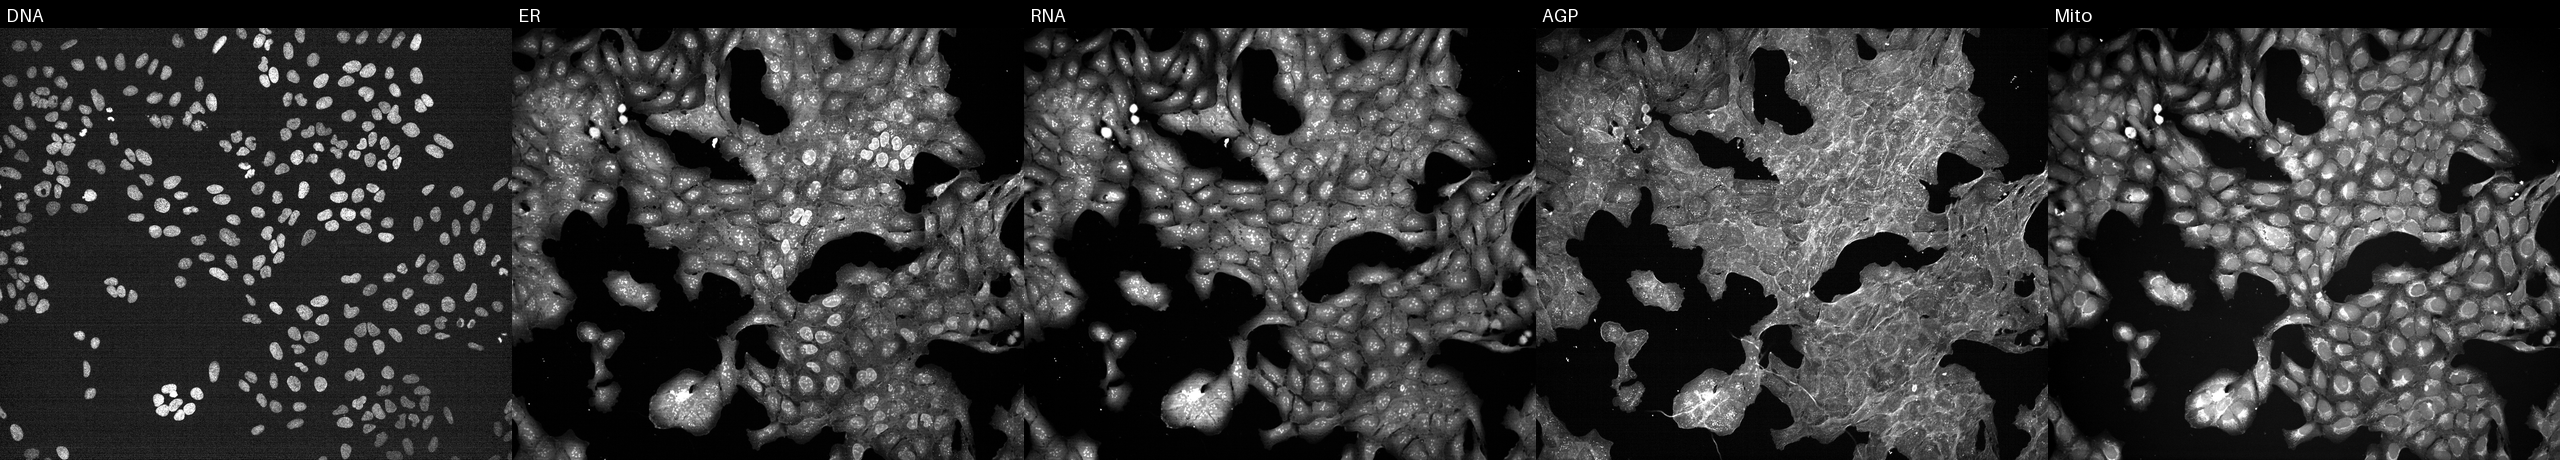
Five-channel Cell Painting image of U2OS cells exposed to a small-molecule compound (InChIKey IIXWYSCJSQVBQM-UHFFFAOYSA-N) (JUMP id JCP2022_035351). The five panels, left to right, show DNA (nuclei); ER (endoplasmic reticulum); RNA (nucleoli and cytoplasmic RNA); AGP (actin cytoskeleton, Golgi, and plasma membrane); Mito (mitochondria).